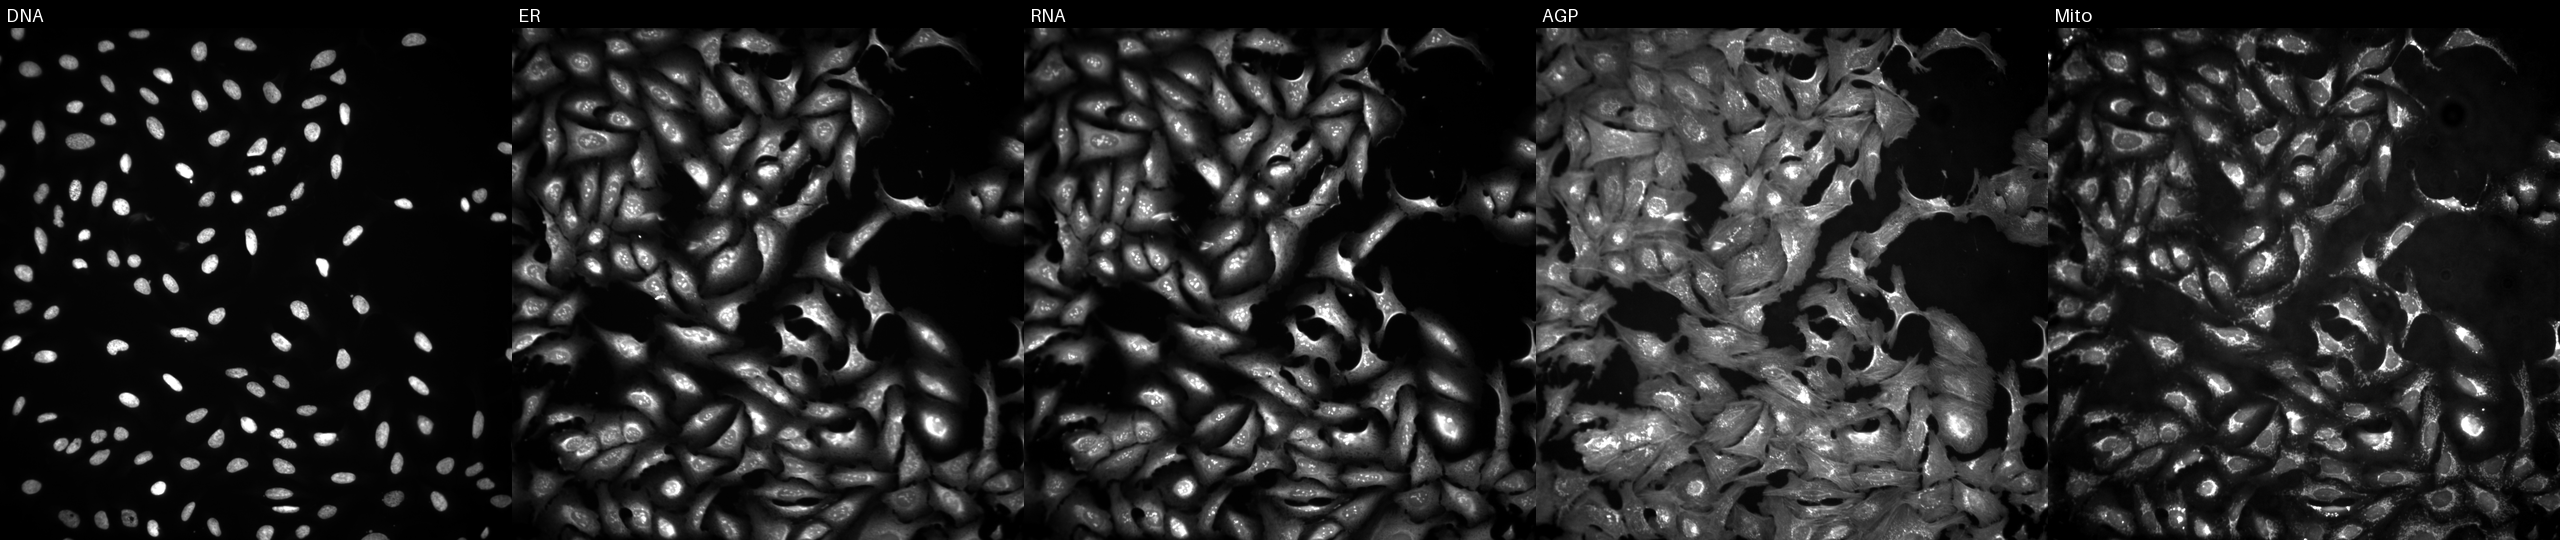
From left to right: DNA (nuclei); ER (endoplasmic reticulum); RNA (nucleoli and cytoplasmic RNA); AGP (actin cytoskeleton, Golgi, and plasma membrane); Mito (mitochondria). U2OS osteosarcoma cells expressing HcRed (ORF negative control) (JUMP id JCP2022_915129). Cell Painting assay, JUMP-CP dataset. Source 4, plate BR00123945, well N21.